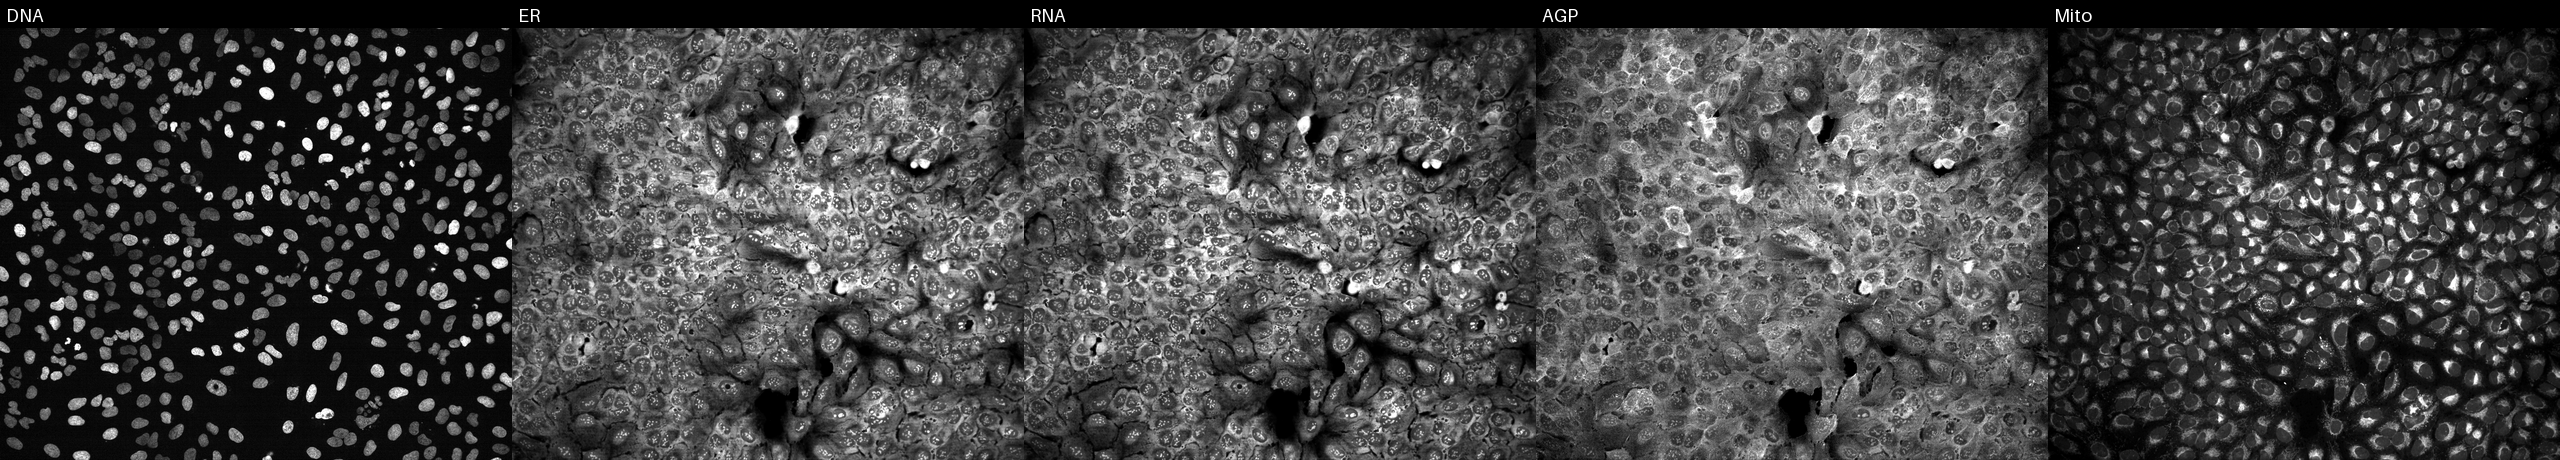
Panels show, left to right, Hoechst 33342, concanavalin A, SYTO 14, phalloidin and WGA, MitoTracker. U2OS osteosarcoma cells CRISPR-edited to disrupt HLA-DMA. Cell Painting assay, JUMP-CP dataset.